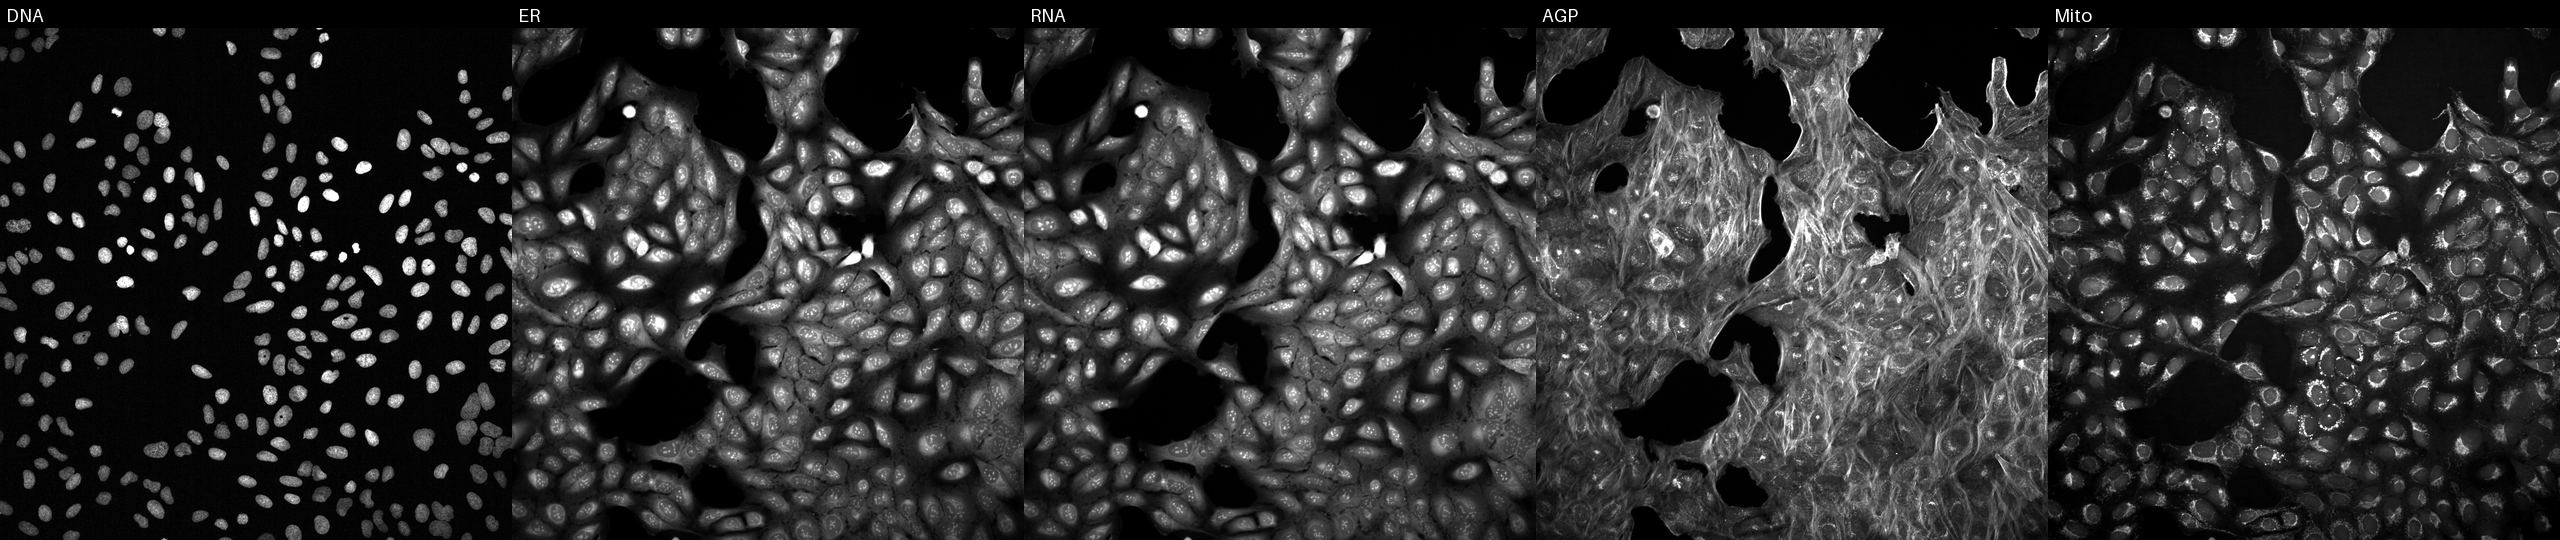
Five-channel Cell Painting image of U2OS cells with an unidentified perturbation (not annotated in JUMP metadata). Panels show, left to right, Hoechst 33342, concanavalin A, SYTO 14, phalloidin and WGA, MitoTracker.